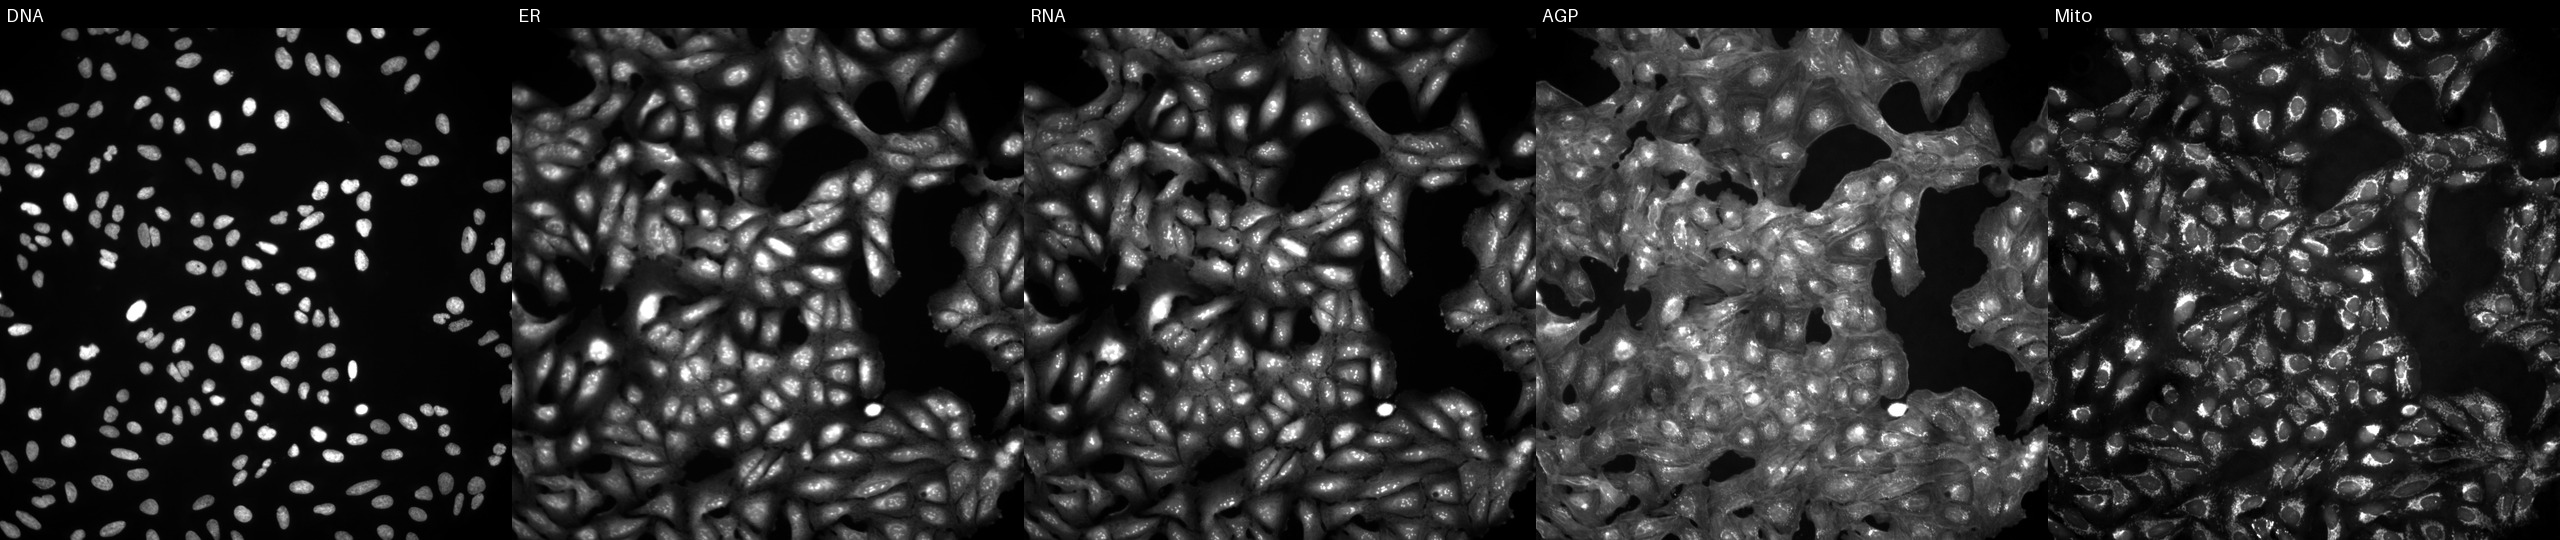
From left to right: DNA (nuclei); ER (endoplasmic reticulum); RNA (nucleoli and cytoplasmic RNA); AGP (actin cytoskeleton, Golgi, and plasma membrane); Mito (mitochondria). U2OS osteosarcoma cells untreated (empty-well control). Cell Painting assay, JUMP-CP dataset. Source 4, plate BR00123946, well P02.